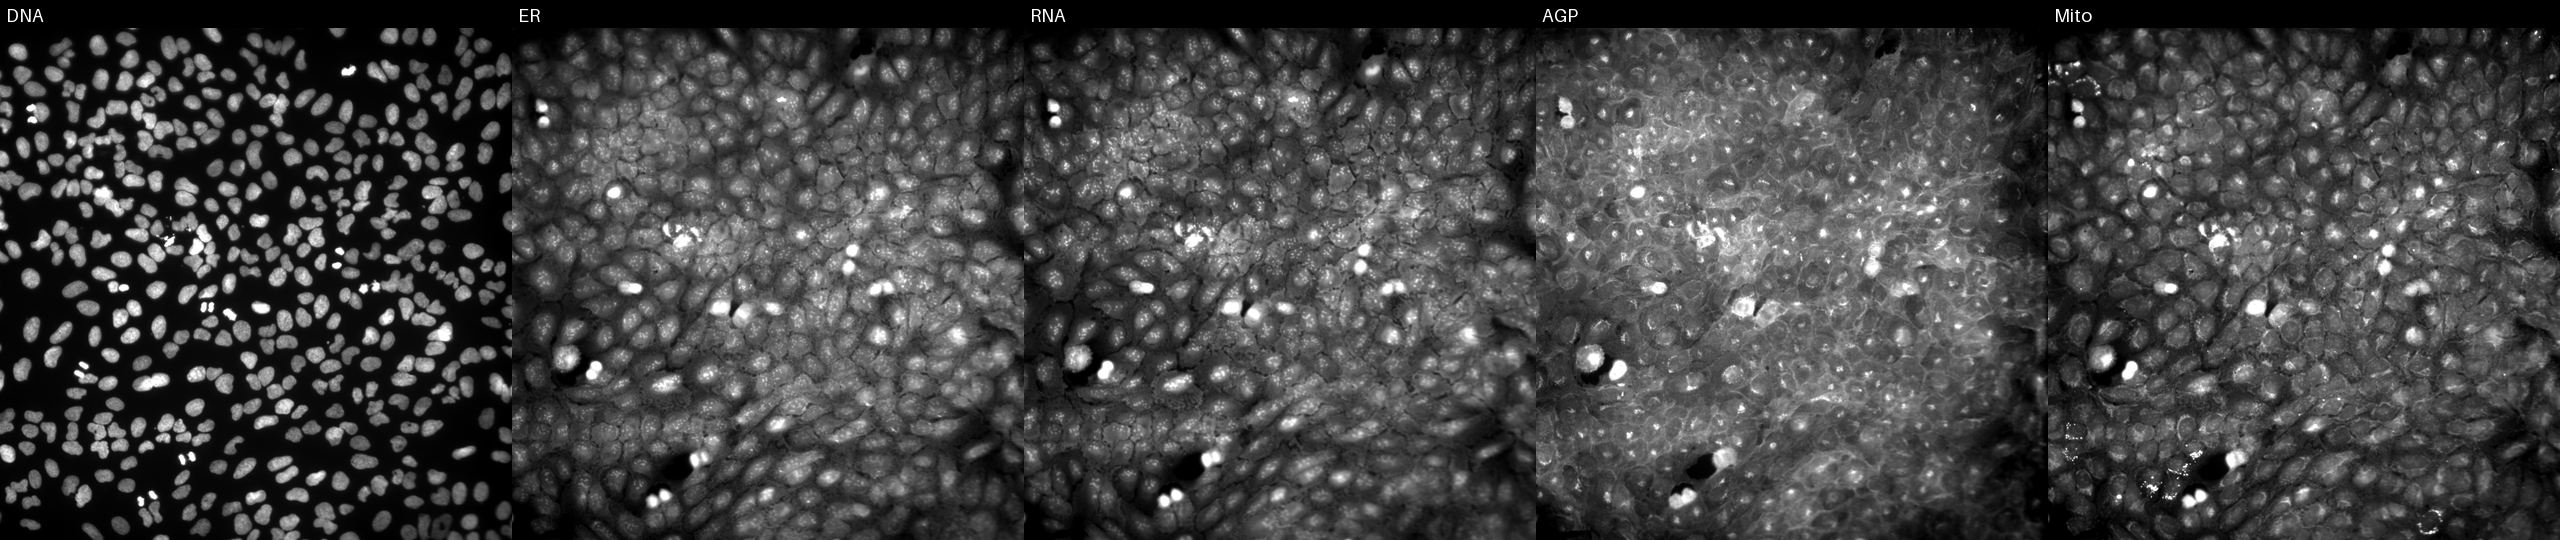
Five-channel Cell Painting image of U2OS cells perturbed with a small-molecule compound (InChIKey GQJDTSCFZWGOQN-UHFFFAOYSA-N). The five panels, left to right, show DNA, ER, RNA, AGP, and Mito. Source 9, plate GR00003381, well Y39.